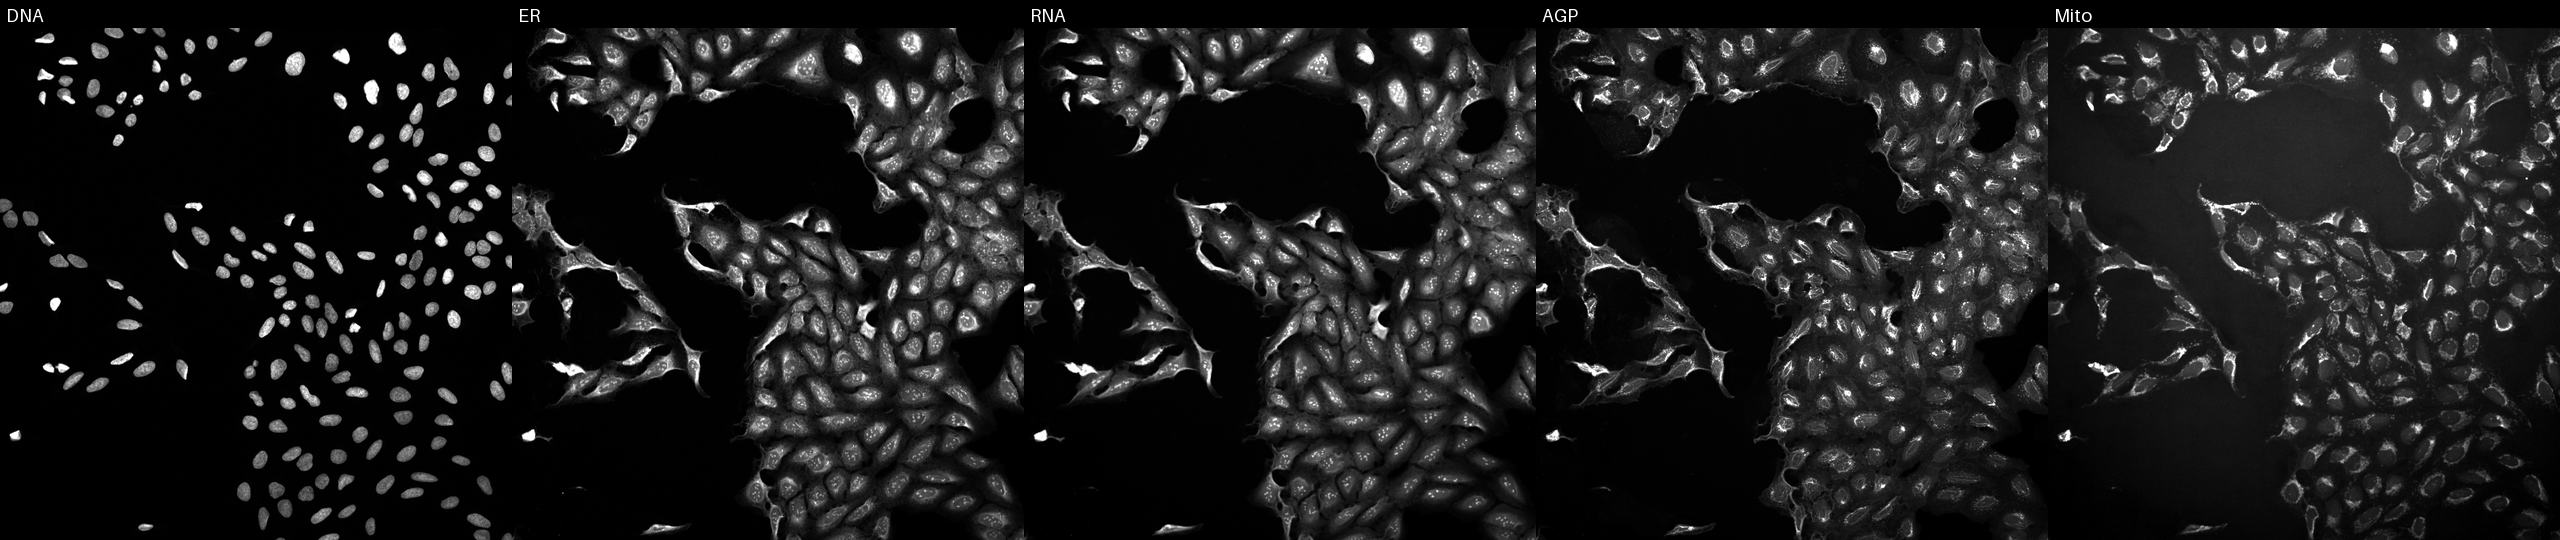
JUMP Cell Painting — TARGET2 plate. U2OS cells perturbed with a small-molecule compound (InChIKey PMXMIIMHBWHSKN-UHFFFAOYSA-N). The five panels, left to right, show DNA, ER, RNA, AGP, and Mito.